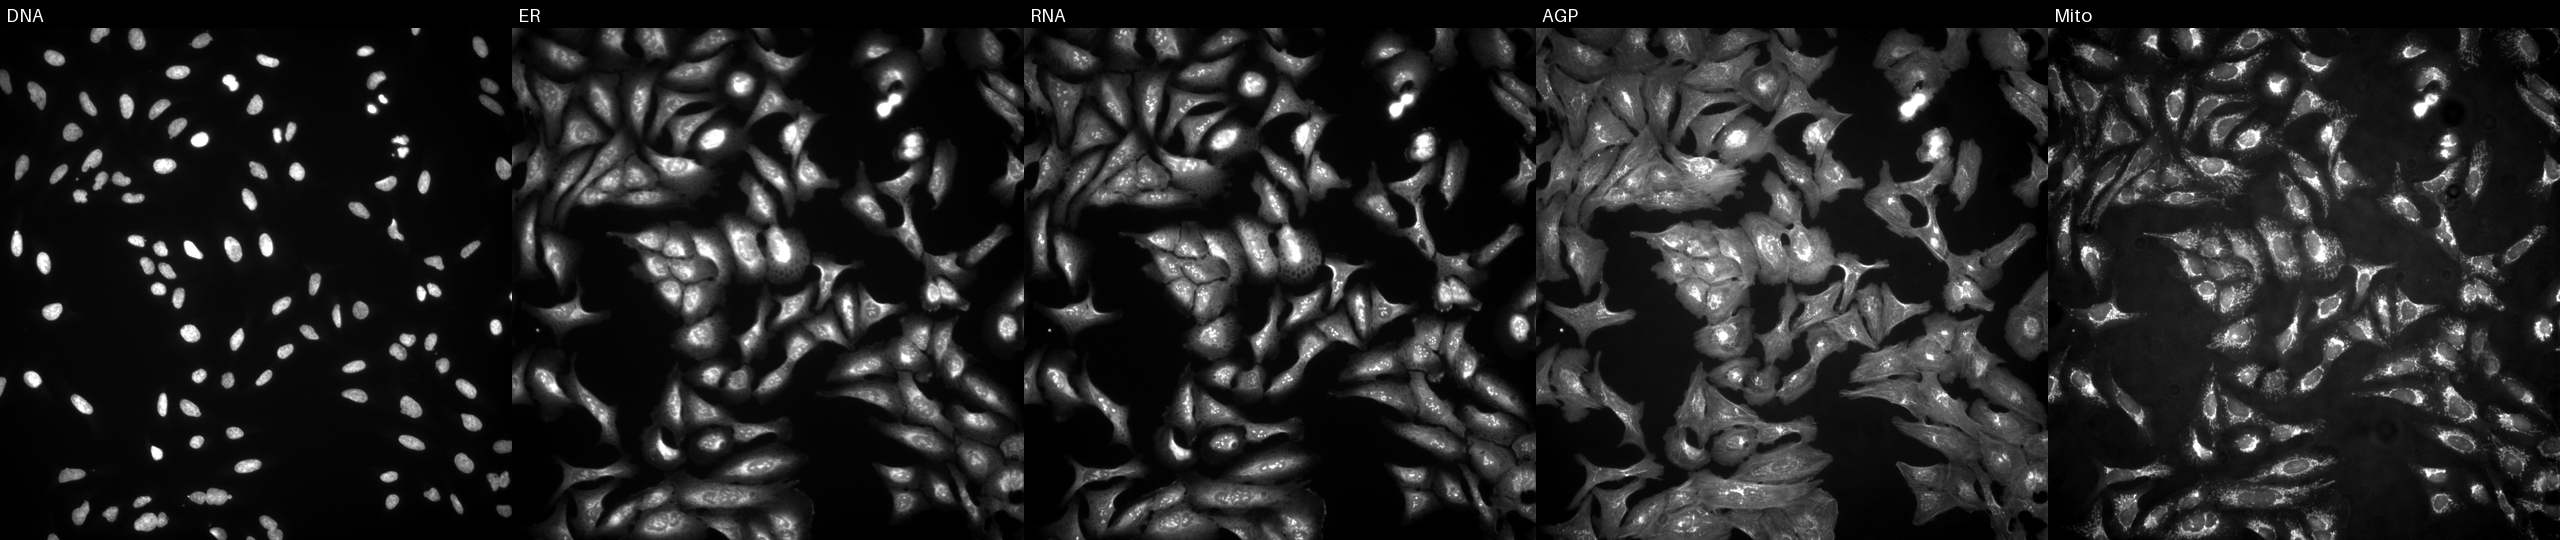
U2OS cells, Cell Painting assay, in an empty control well (no perturbation). From left to right: DNA, ER, RNA, AGP, and Mito. Each panel is percentile-stretched 16-bit fluorescence. Source 4, plate BR00123509, well E10.